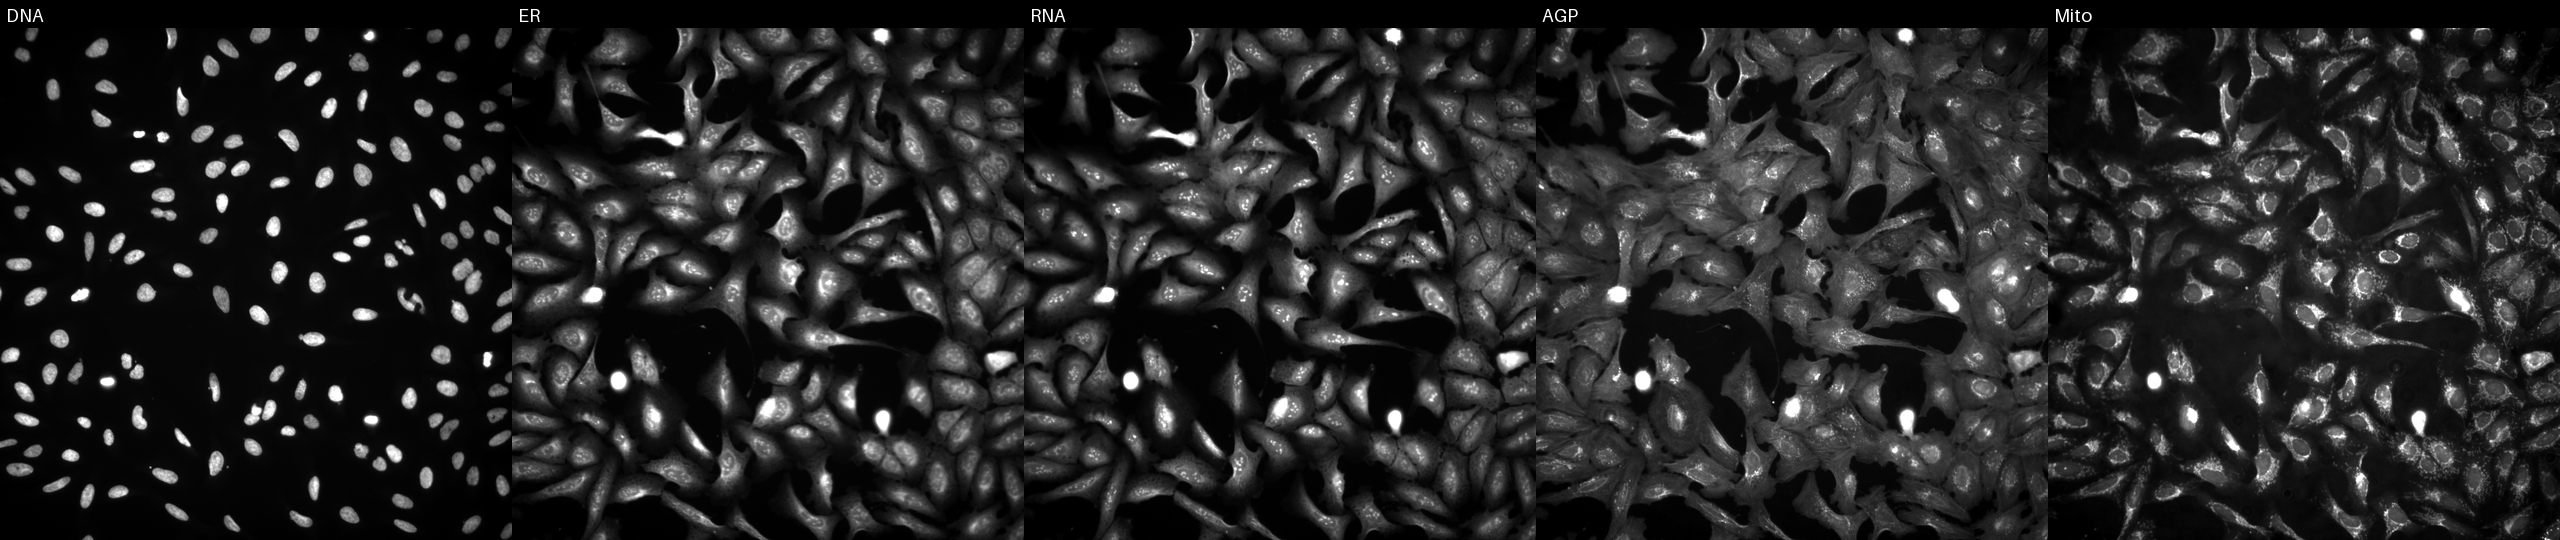
Five-channel Cell Painting image of U2OS cells overexpressing CLSTN3 via ORF transduction. The five panels, left to right, show DNA (nuclei); ER (endoplasmic reticulum); RNA (nucleoli and cytoplasmic RNA); AGP (actin cytoskeleton, Golgi, and plasma membrane); Mito (mitochondria).